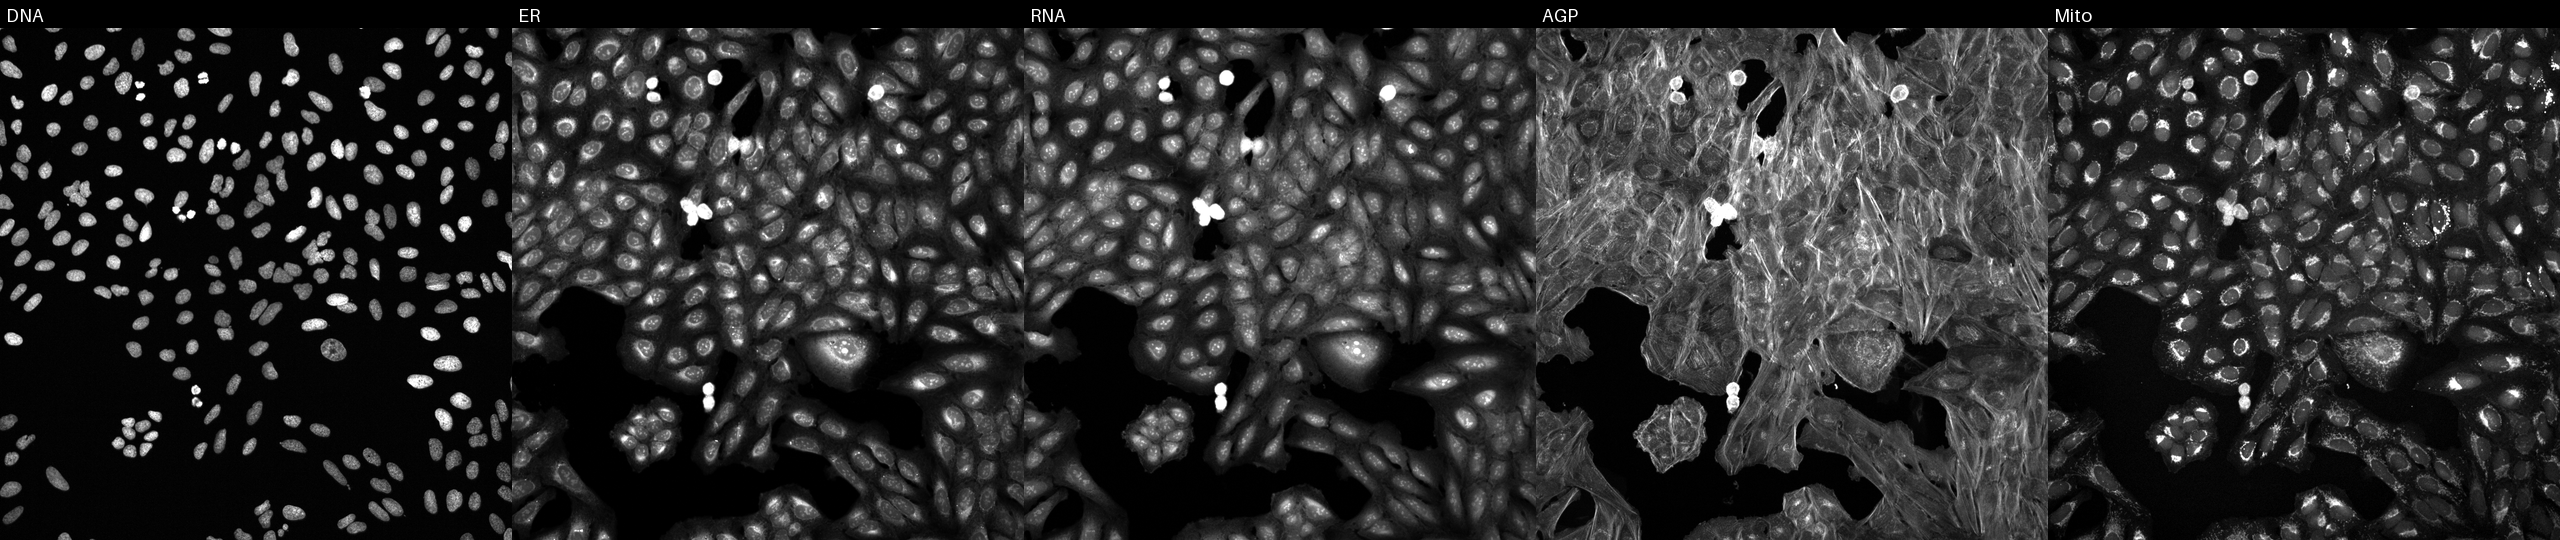
U2OS cells, Cell Painting assay, perturbed with a small-molecule compound (InChIKey NGTDJJKTGRNNAU-UHFFFAOYSA-N) [SMILES: OC(Cc1ccncc1)C(Cl)(Cl)Cl]. From left to right: DNA (nuclei); ER (endoplasmic reticulum); RNA (nucleoli and cytoplasmic RNA); AGP (actin cytoskeleton, Golgi, and plasma membrane); Mito (mitochondria). Each panel is percentile-stretched 16-bit fluorescence. Source 6, plate 110000293081, well J16.